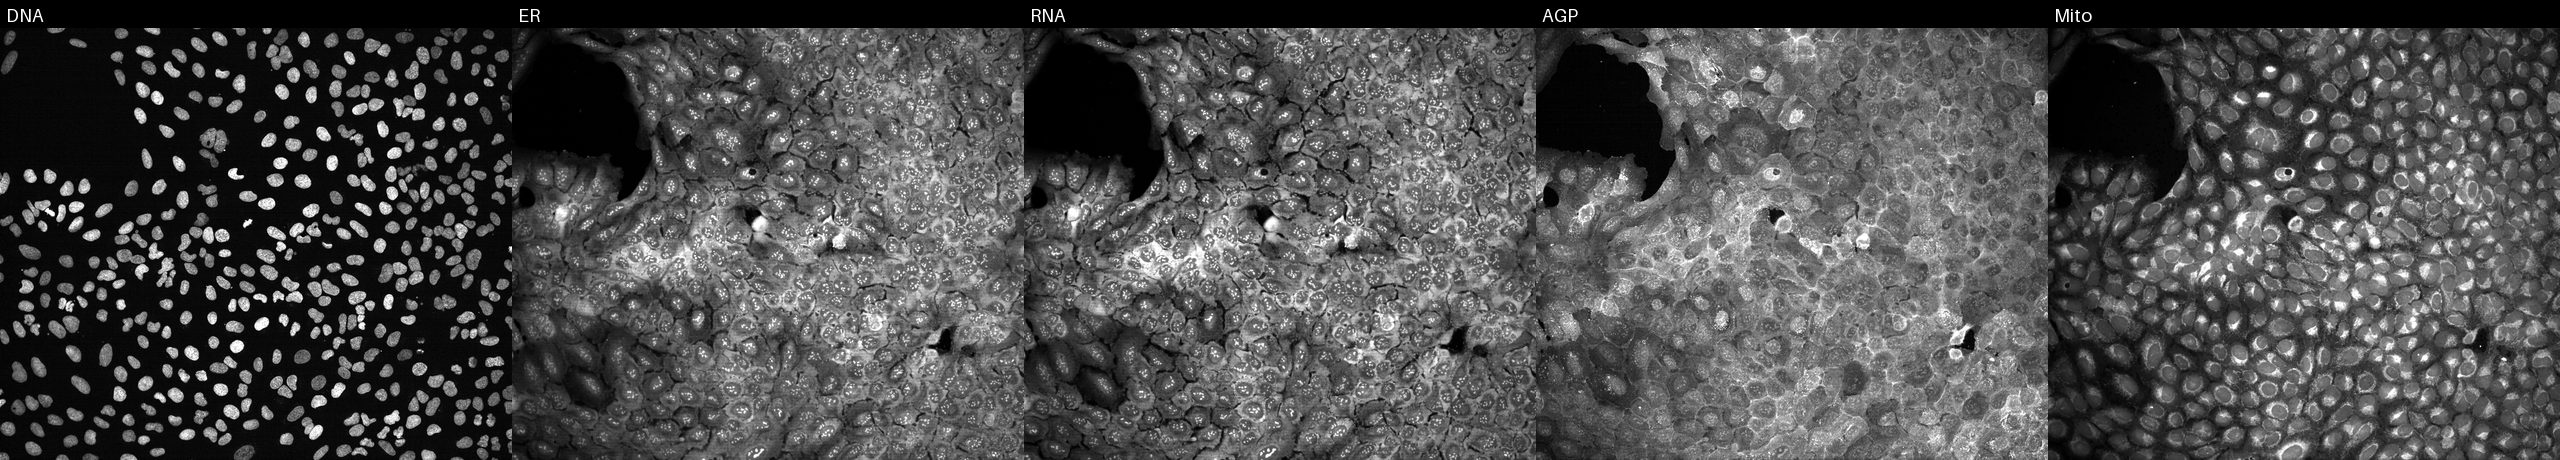
From left to right: Hoechst 33342, concanavalin A, SYTO 14, phalloidin and WGA, MitoTracker. U2OS osteosarcoma cells CRISPR-edited to disrupt DCT (JUMP id JCP2022_801698). Cell Painting assay, JUMP-CP dataset.